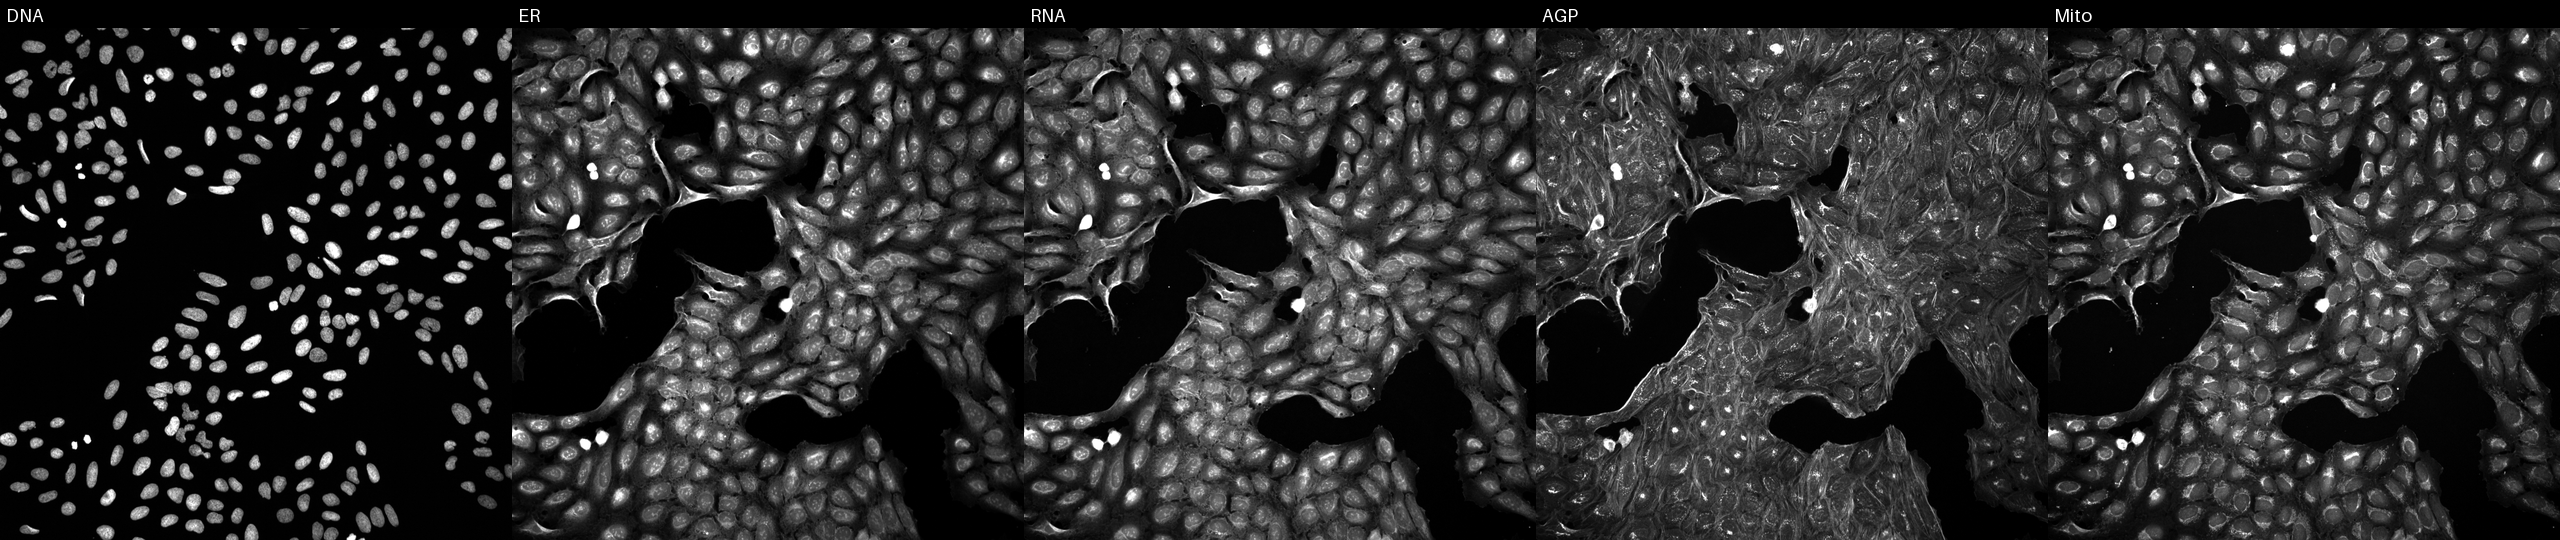
U2OS cells, Cell Painting assay, perturbed with a small-molecule compound (JUMP id JCP2022_055793). Panels show, left to right, DNA (nuclei); ER (endoplasmic reticulum); RNA (nucleoli and cytoplasmic RNA); AGP (actin cytoskeleton, Golgi, and plasma membrane); Mito (mitochondria). Each panel is percentile-stretched 16-bit fluorescence. Source 5, plate APTJUM106, well I18.